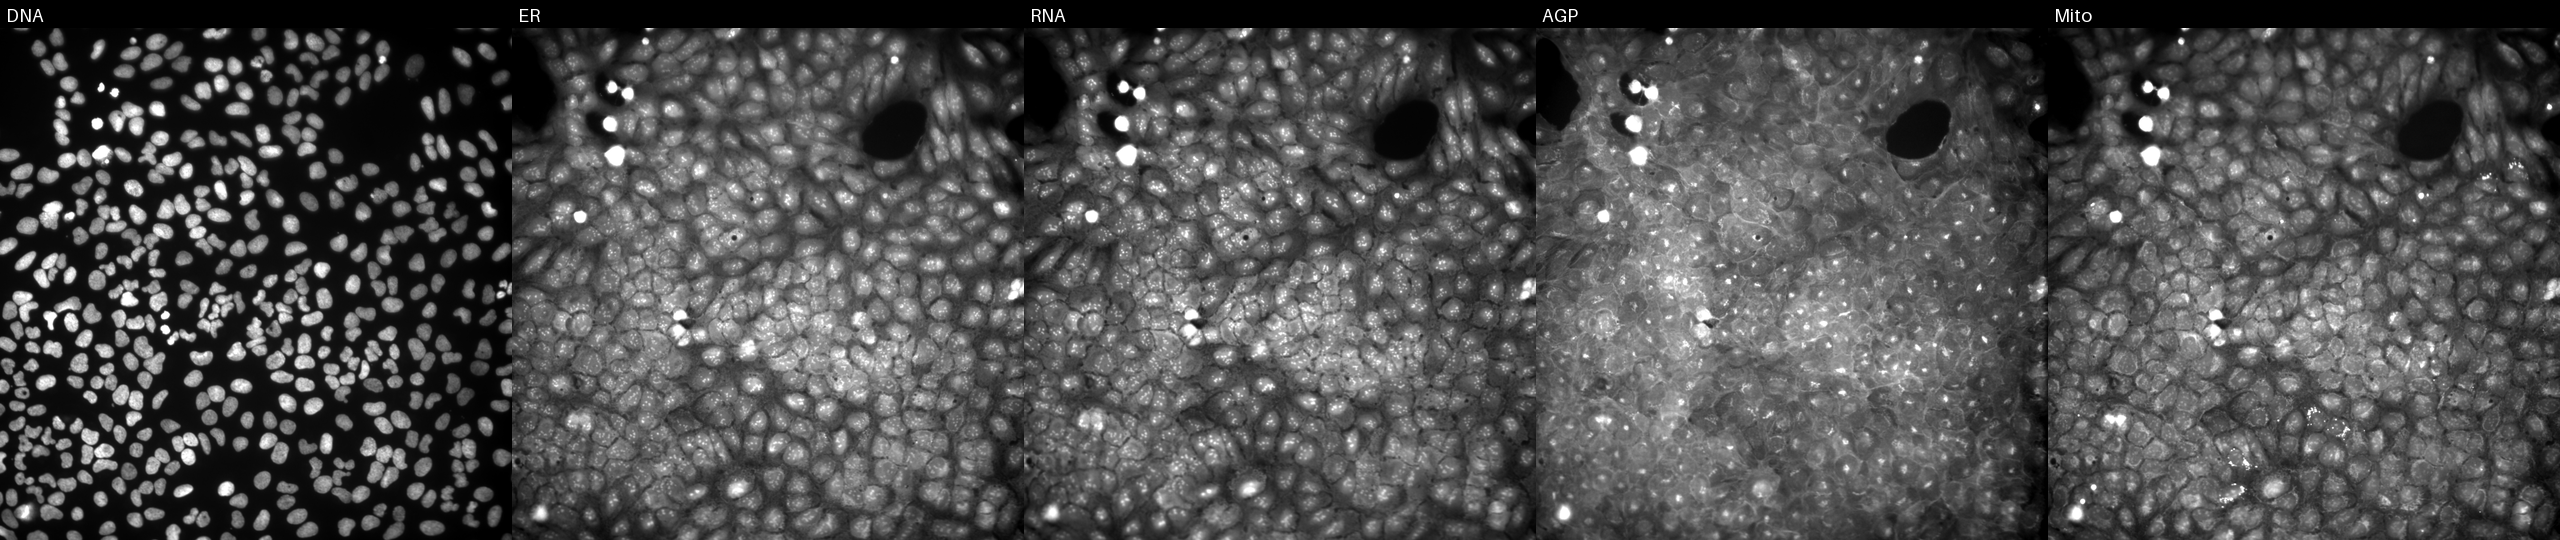
This image strip shows the five Cell Painting channels for a single field of U2OS cells perturbed with a small-molecule compound. Channels (left→right): DNA (nuclei); ER (endoplasmic reticulum); RNA (nucleoli and cytoplasmic RNA); AGP (actin cytoskeleton, Golgi, and plasma membrane); Mito (mitochondria).